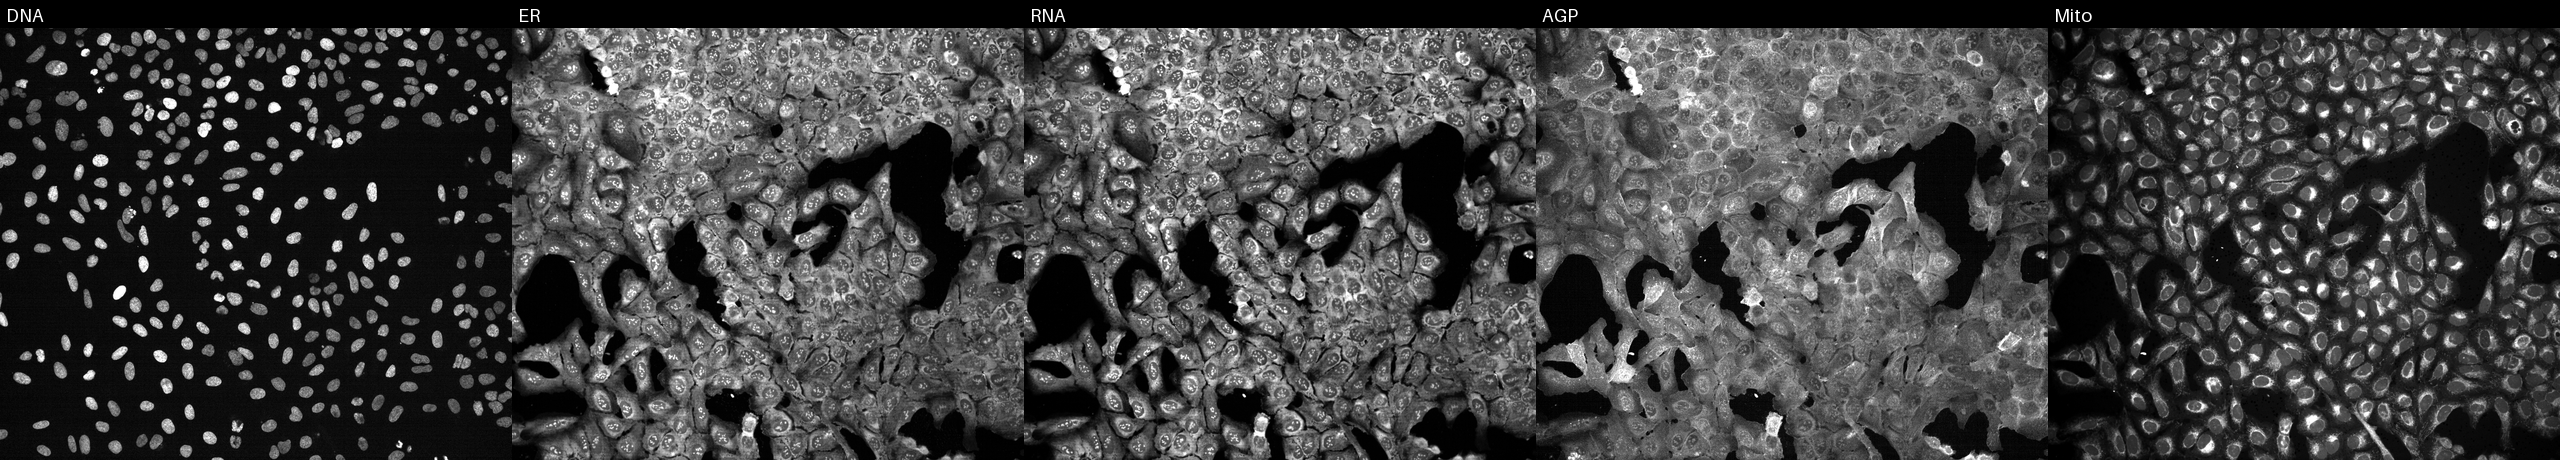
U2OS cells, Cell Painting assay, CRISPR-edited to disrupt OSBPL1A. The five panels, left to right, show DNA, ER, RNA, AGP, and Mito. Each panel is percentile-stretched 16-bit fluorescence.